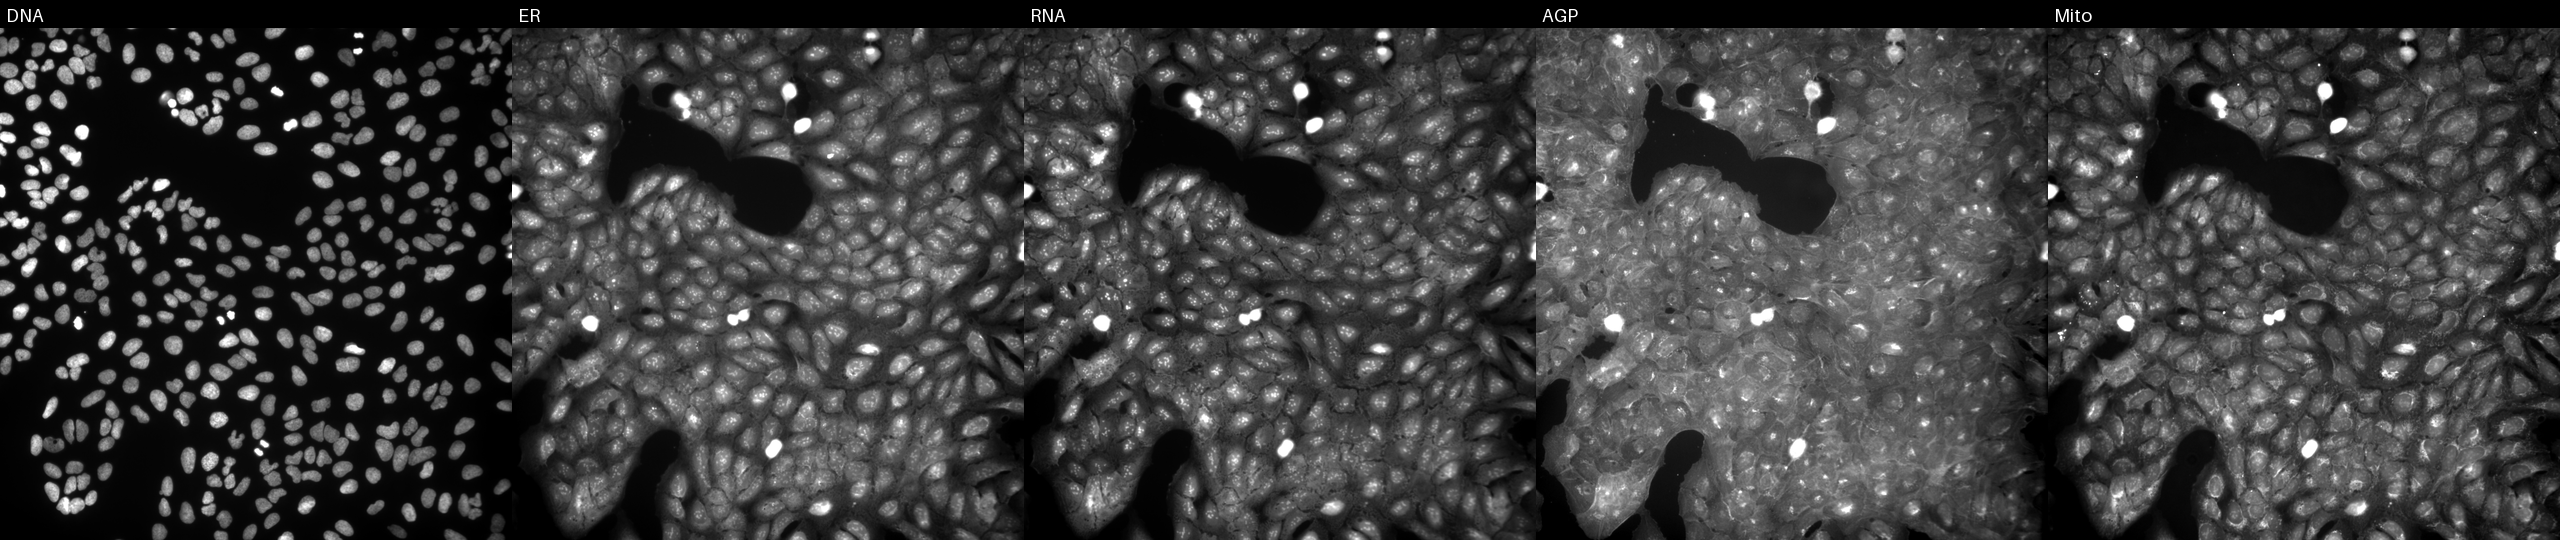
U2OS cells, Cell Painting assay, exposed to a small-molecule compound (JUMP id JCP2022_008337). Panels show, left to right, DNA (nuclei); ER (endoplasmic reticulum); RNA (nucleoli and cytoplasmic RNA); AGP (actin cytoskeleton, Golgi, and plasma membrane); Mito (mitochondria). Each panel is percentile-stretched 16-bit fluorescence.